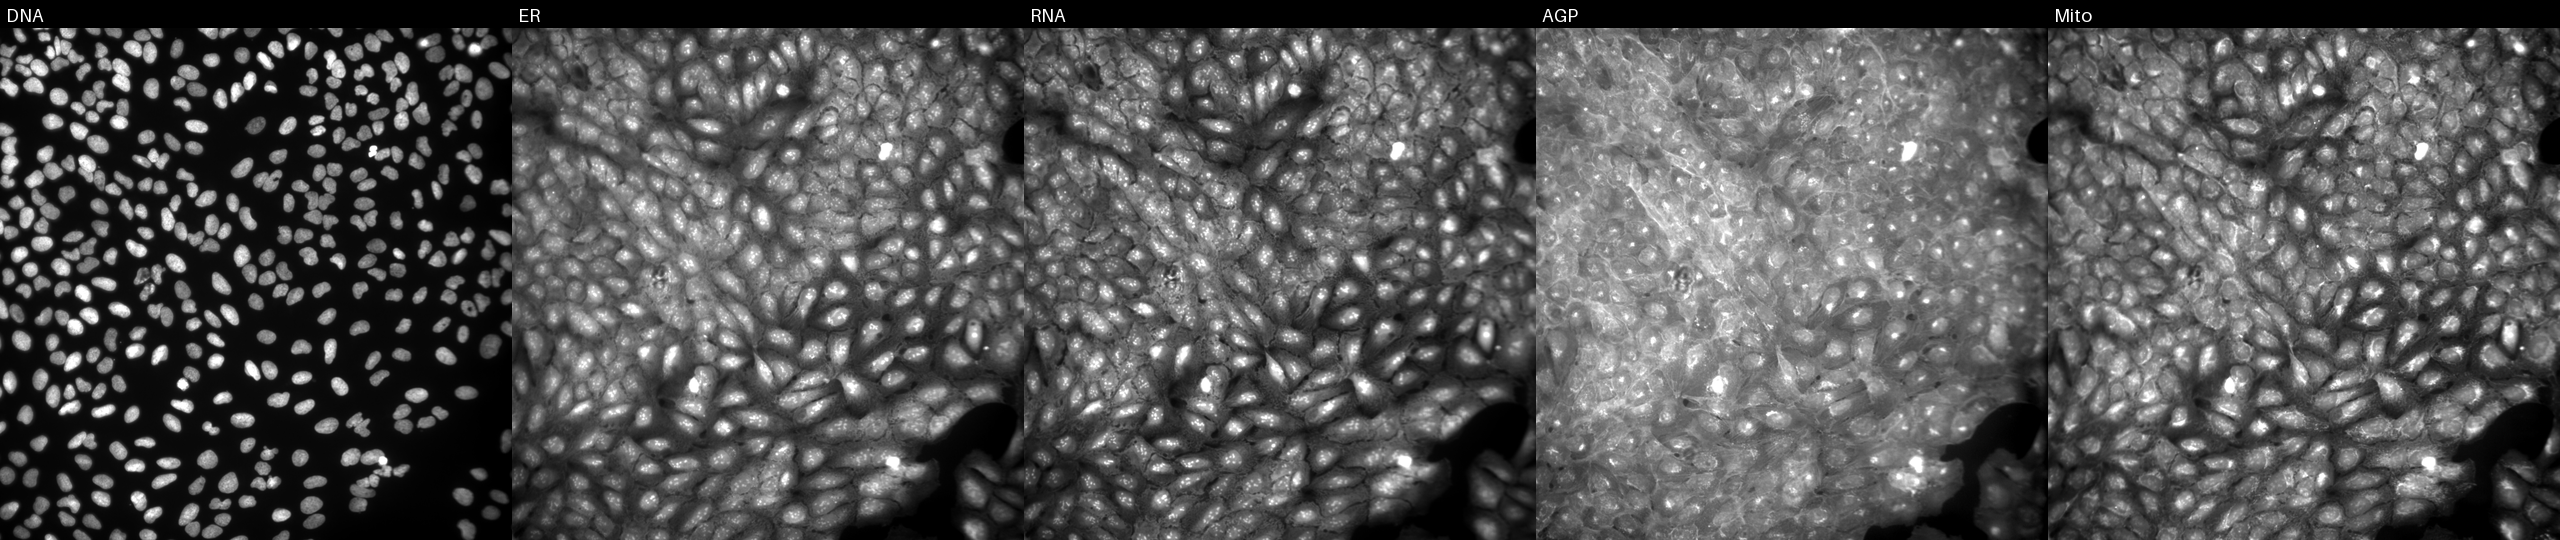
U2OS cells, Cell Painting assay, exposed to a small-molecule compound (InChIKey LYIVPCGUFLFMCB-UHFFFAOYSA-N). Channels (left→right): DNA, ER, RNA, AGP, and Mito. Each panel is percentile-stretched 16-bit fluorescence.